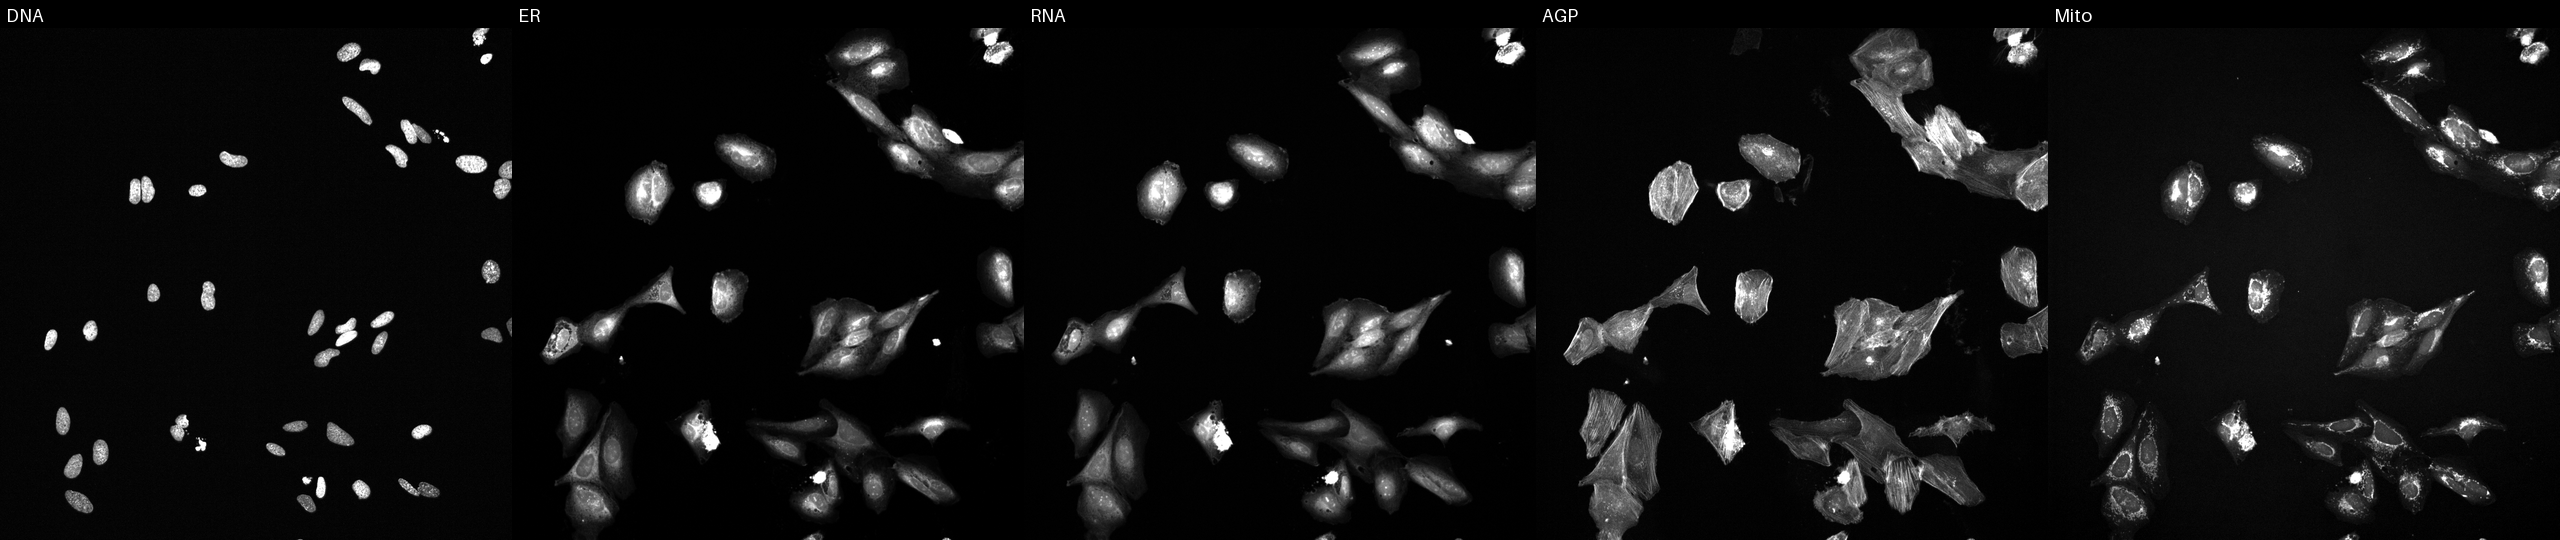
JUMP Cell Painting — TARGET2 plate. U2OS cells exposed to a small-molecule compound (InChIKey AYCPARAPKDAOEN-UHFFFAOYSA-N) (JUMP id JCP2022_004587). From left to right: Hoechst 33342, concanavalin A, SYTO 14, phalloidin and WGA, MitoTracker.